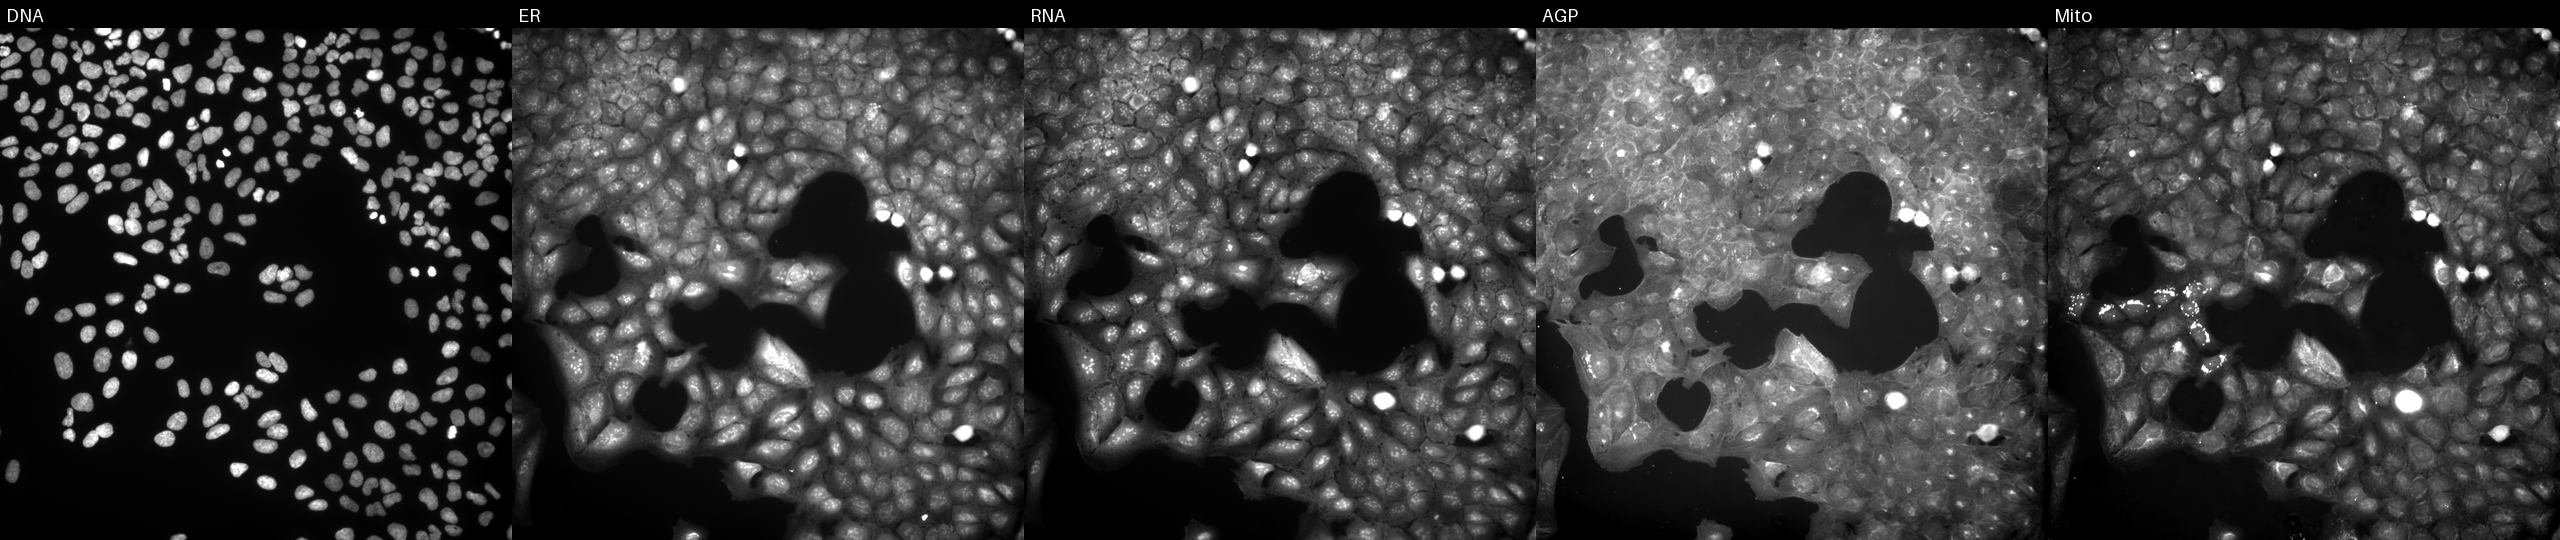
Panels show, left to right, DNA (nuclei); ER (endoplasmic reticulum); RNA (nucleoli and cytoplasmic RNA); AGP (actin cytoskeleton, Golgi, and plasma membrane); Mito (mitochondria). U2OS osteosarcoma cells treated with a small-molecule compound (InChIKey BUBNUJXLIQIFPD-UHFFFAOYSA-N). Cell Painting assay, JUMP-CP dataset. Source 9, plate GR00003382, well H30.